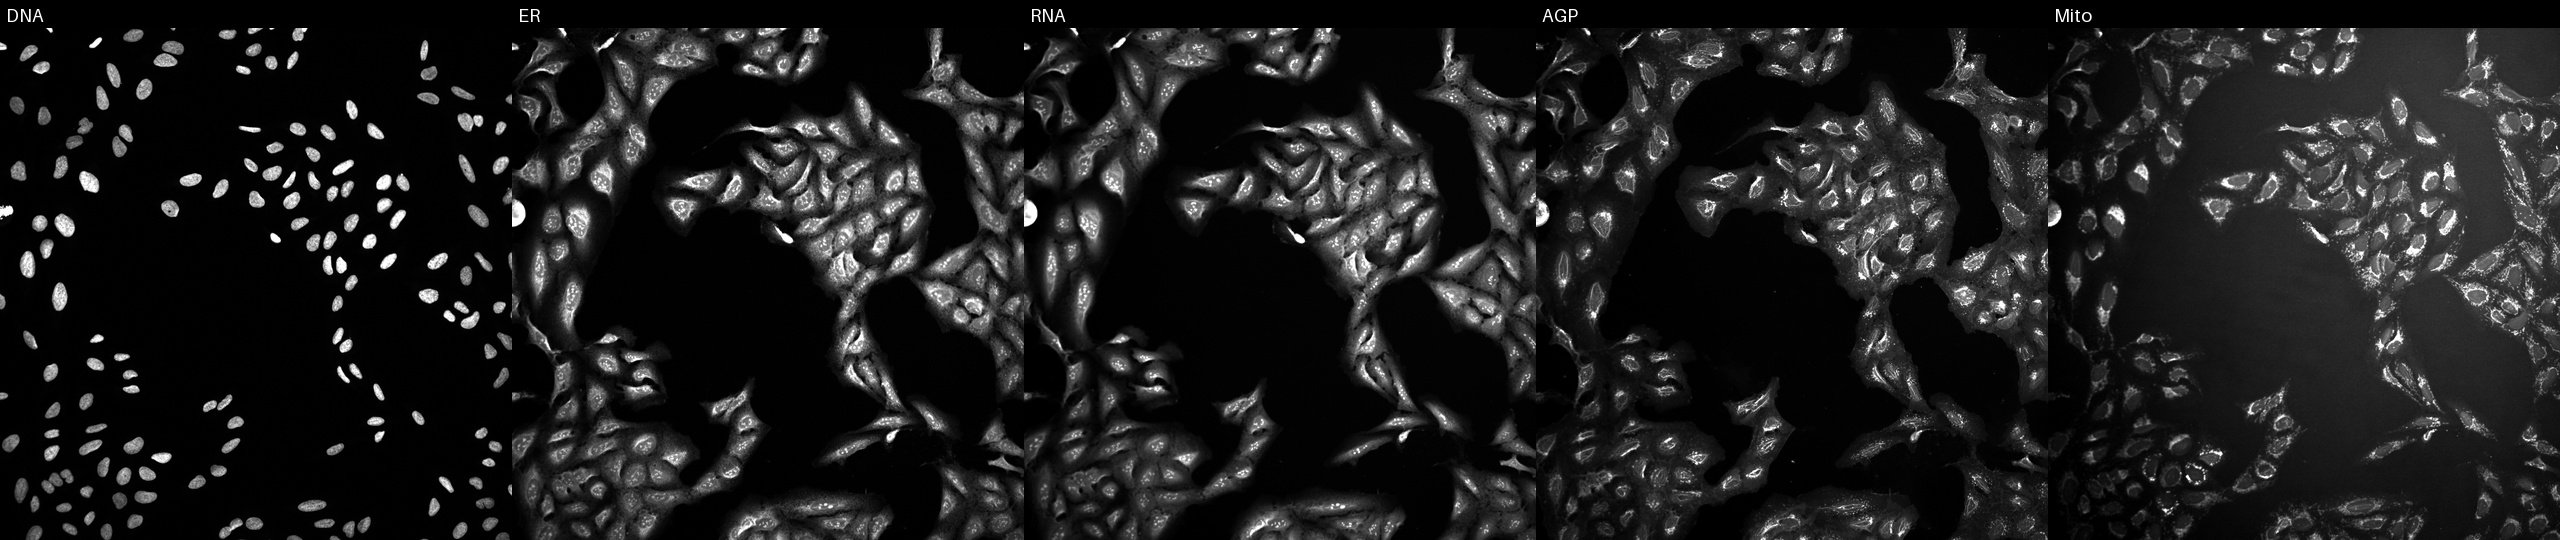
Five-channel Cell Painting image of U2OS cells perturbed with a small-molecule compound (InChIKey HULPONUAINYLQQ-UHFFFAOYSA-N). Panels show, left to right, DNA (nuclei); ER (endoplasmic reticulum); RNA (nucleoli and cytoplasmic RNA); AGP (actin cytoskeleton, Golgi, and plasma membrane); Mito (mitochondria).